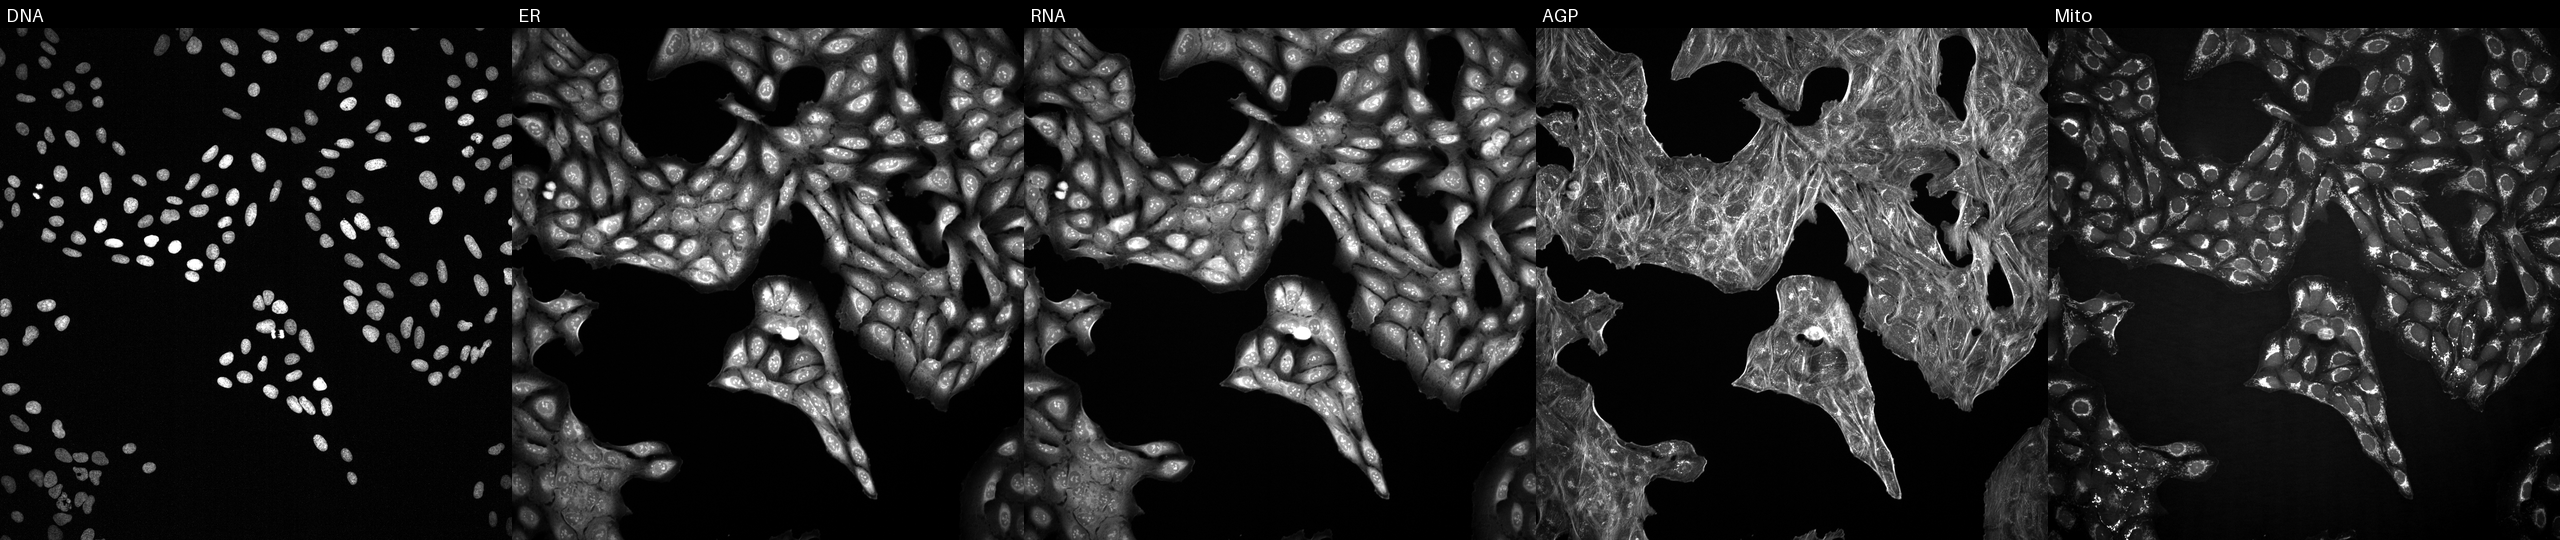
This image strip shows the five Cell Painting channels for a single field of U2OS cells treated with a small-molecule compound (InChIKey BYPRIINAJADHOO-UHFFFAOYSA-N) [SMILES: Cc1ccc(N(Cc2cc3ccccc3[nH]c2=O)C(=O)c2cccs2)c(C)c1]. Panels show, left to right, DNA (nuclei); ER (endoplasmic reticulum); RNA (nucleoli and cytoplasmic RNA); AGP (actin cytoskeleton, Golgi, and plasma membrane); Mito (mitochondria).